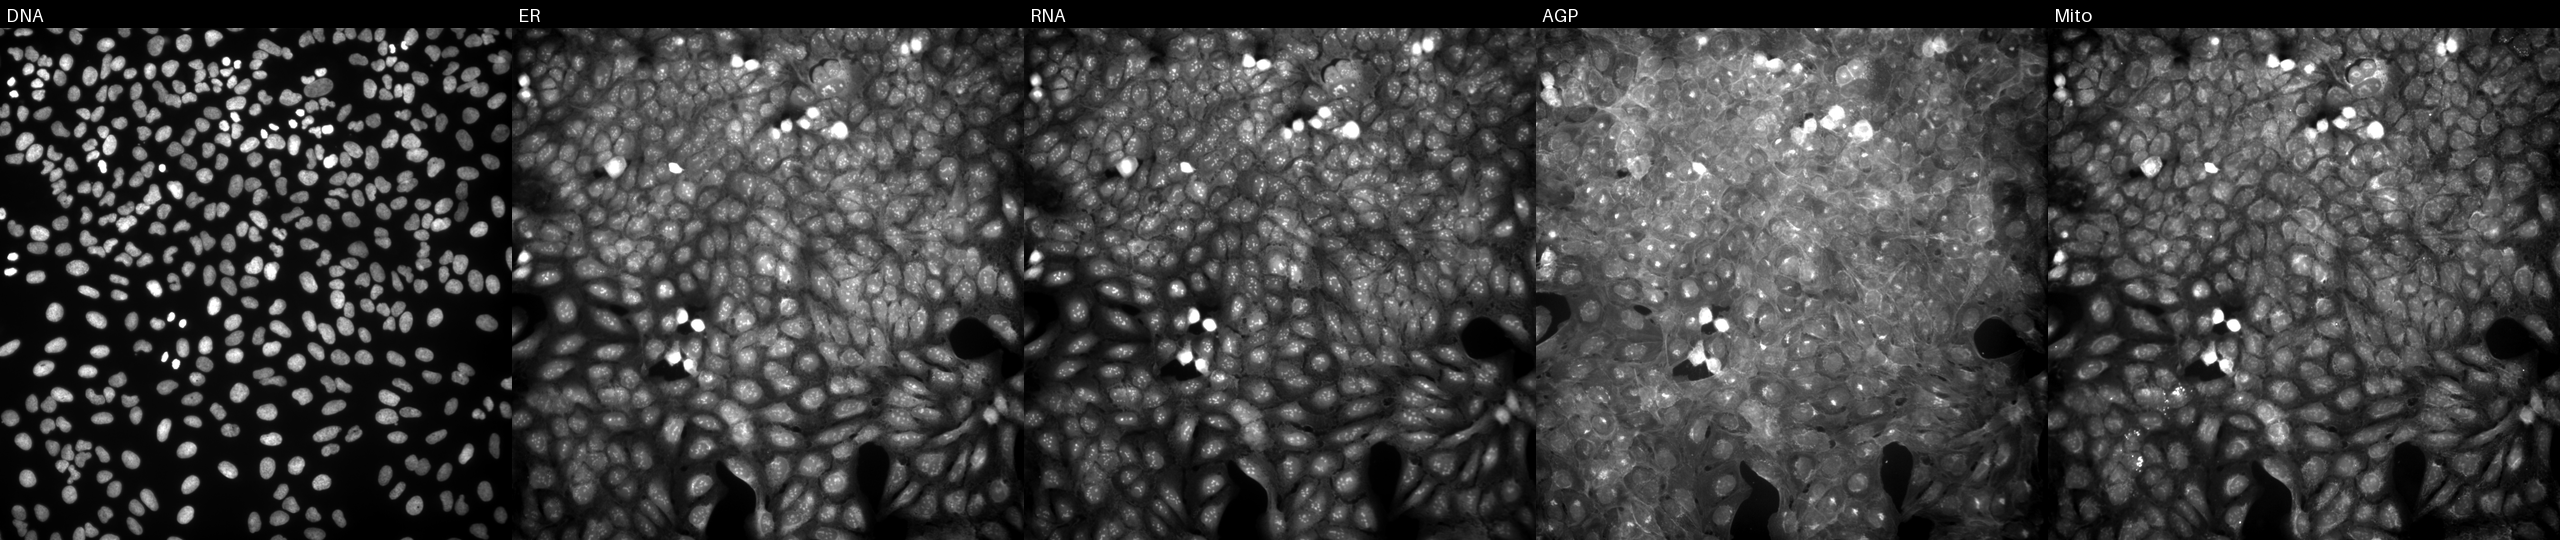
High-content fluorescence microscopy (Cell Painting). Cell line: U2OS. Perturbation: exposed to a small-molecule compound (JUMP id JCP2022_075120). Panels show, left to right, DNA (nuclei); ER (endoplasmic reticulum); RNA (nucleoli and cytoplasmic RNA); AGP (actin cytoskeleton, Golgi, and plasma membrane); Mito (mitochondria).